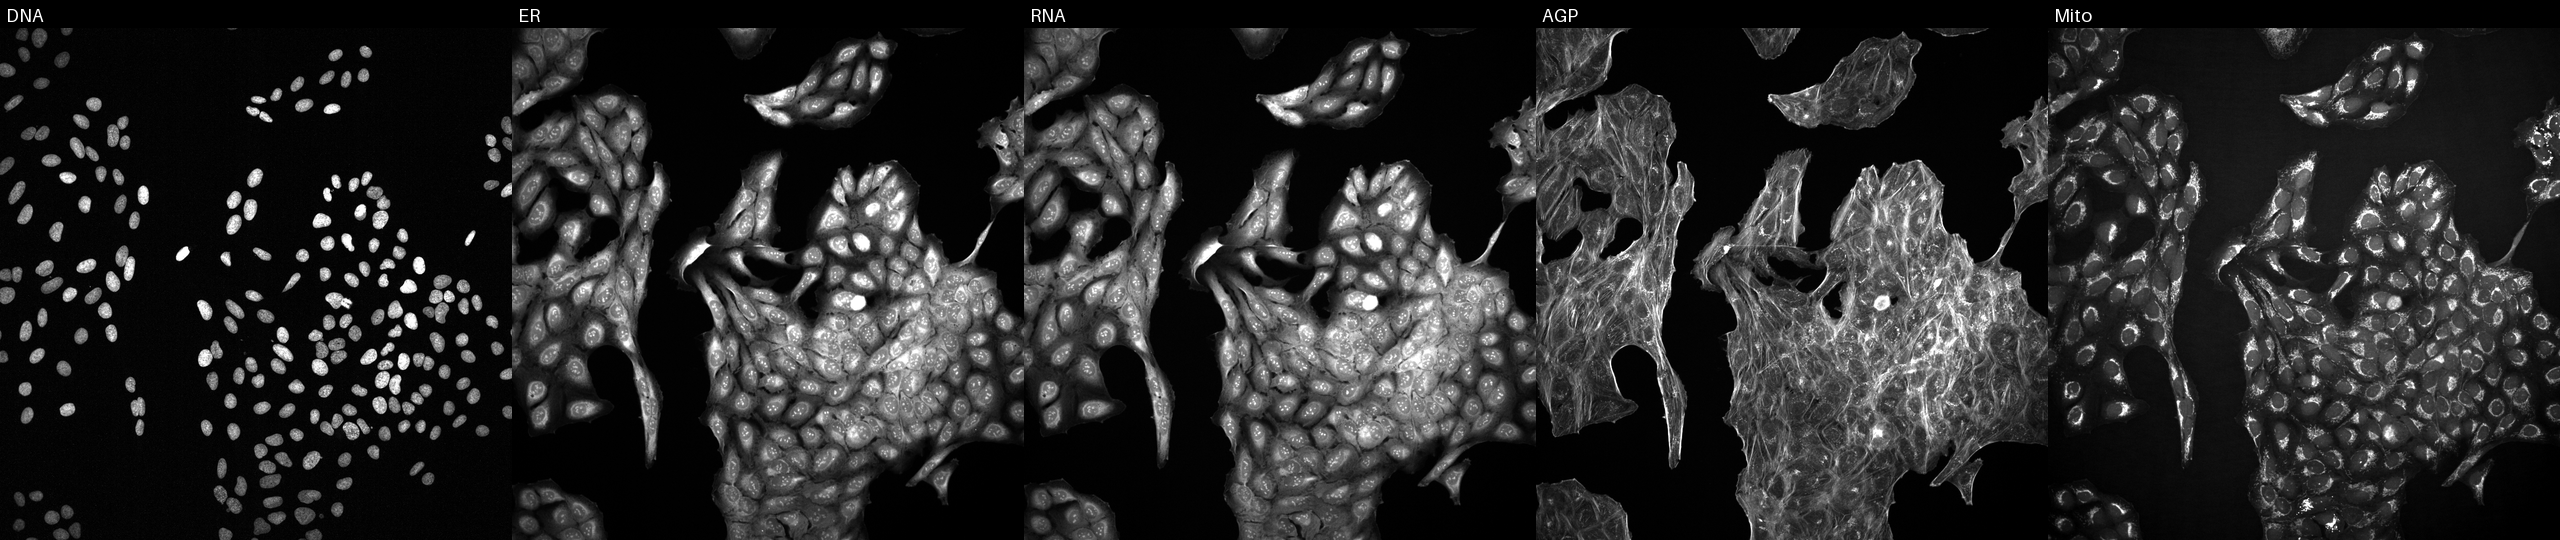
This image strip shows the five Cell Painting channels for a single field of U2OS cells perturbed with a small-molecule compound (InChIKey LAYBERDBLGHWBX-UHFFFAOYSA-N). The five panels, left to right, show Hoechst 33342, concanavalin A, SYTO 14, phalloidin and WGA, MitoTracker. Source 2, plate 1053601756, well K07.